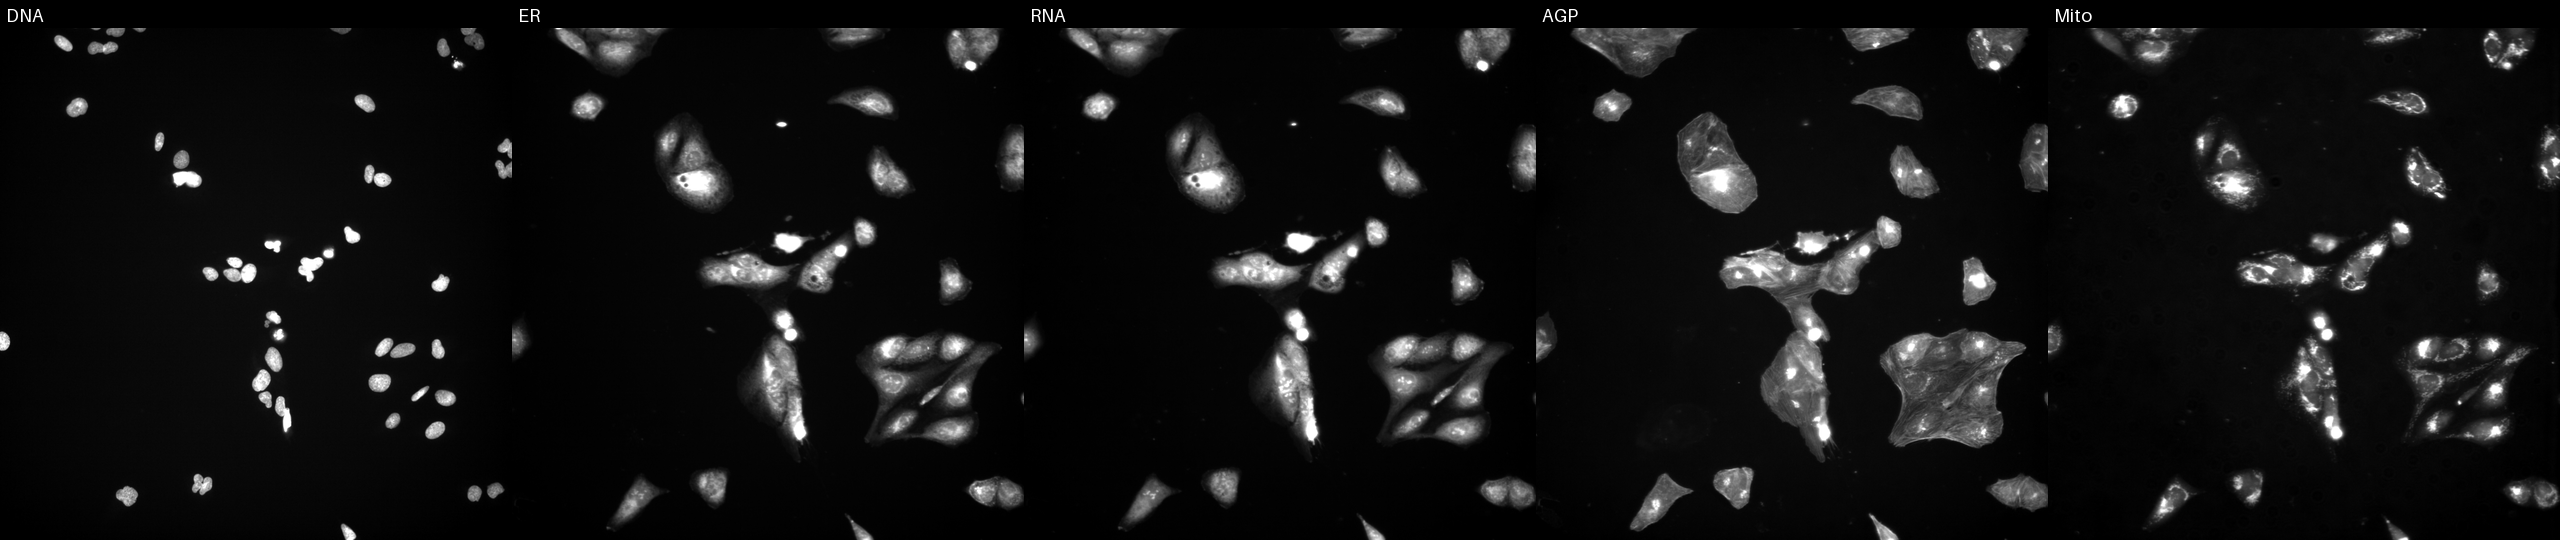
U2OS cells, Cell Painting assay, exposed to a small-molecule compound (InChIKey AYCPARAPKDAOEN-UHFFFAOYSA-N) [SMILES: Cc1nc(=Nc2[nH]nc3c2CN(C(=O)NC(CN(C)C)c2ccccc2)C3(C)C)c2sccc2[nH]1] (JUMP id JCP2022_004587). From left to right: Hoechst 33342, concanavalin A, SYTO 14, phalloidin and WGA, MitoTracker. Each panel is percentile-stretched 16-bit fluorescence. Source 3, plate JCPQC052, well M11.